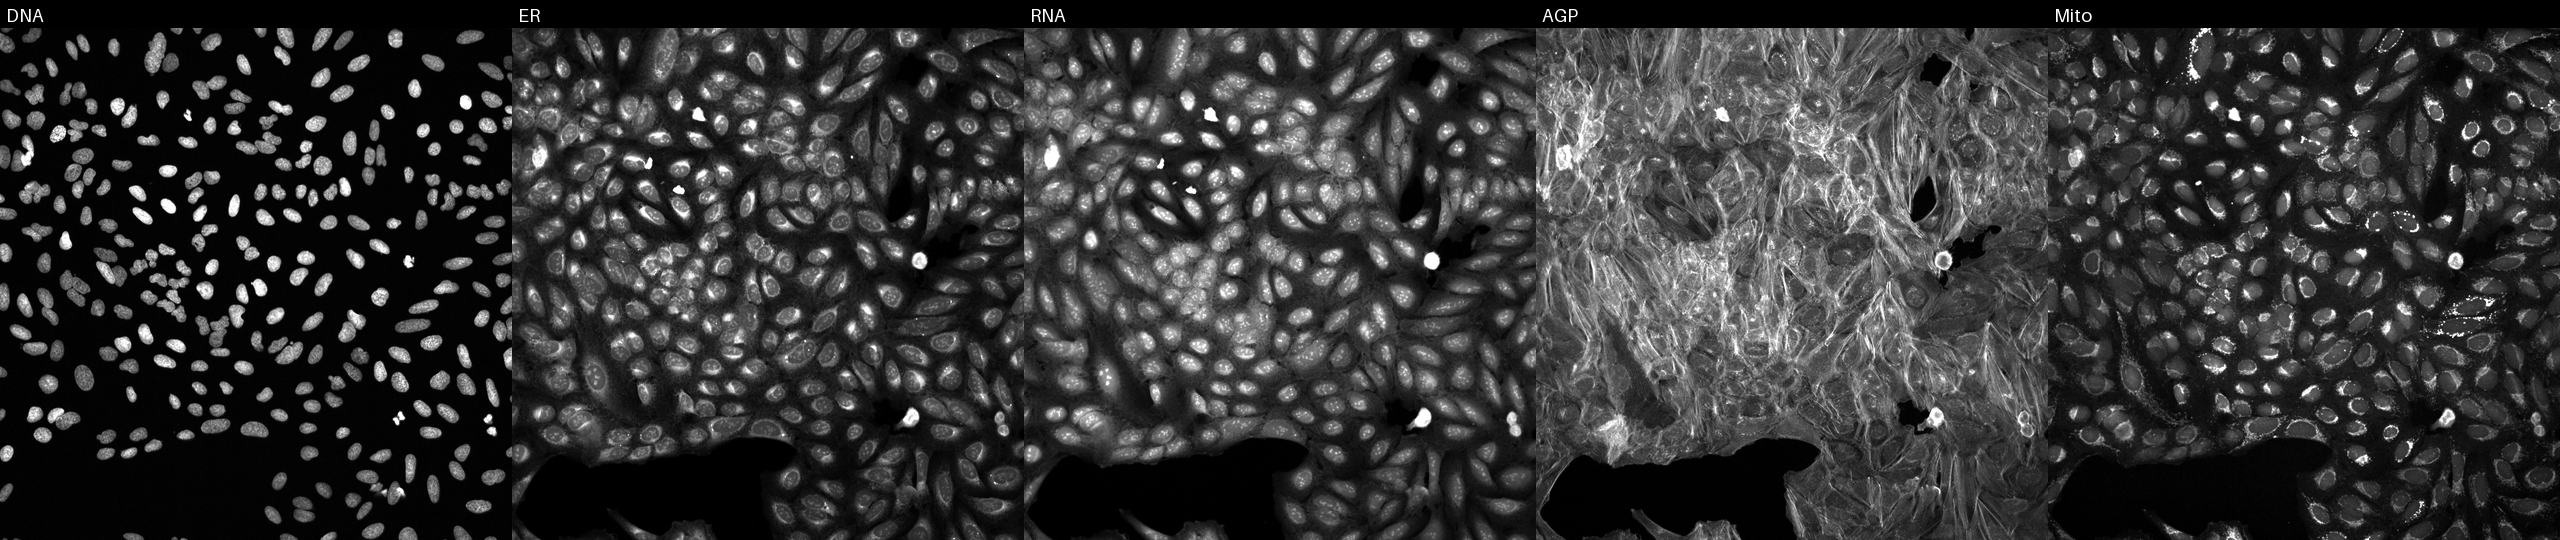
U2OS cells, Cell Painting assay, perturbed with a small-molecule compound (InChIKey NPWRRUUNSNCVQZ-UHFFFAOYSA-N) [SMILES: Cc1nc(-c2csc(S(=O)(=O)Nc3ccc(S(N)(=O)=O)cc3)c2)no1] (JUMP id JCP2022_060606). The five panels, left to right, show DNA (nuclei); ER (endoplasmic reticulum); RNA (nucleoli and cytoplasmic RNA); AGP (actin cytoskeleton, Golgi, and plasma membrane); Mito (mitochondria). Each panel is percentile-stretched 16-bit fluorescence.